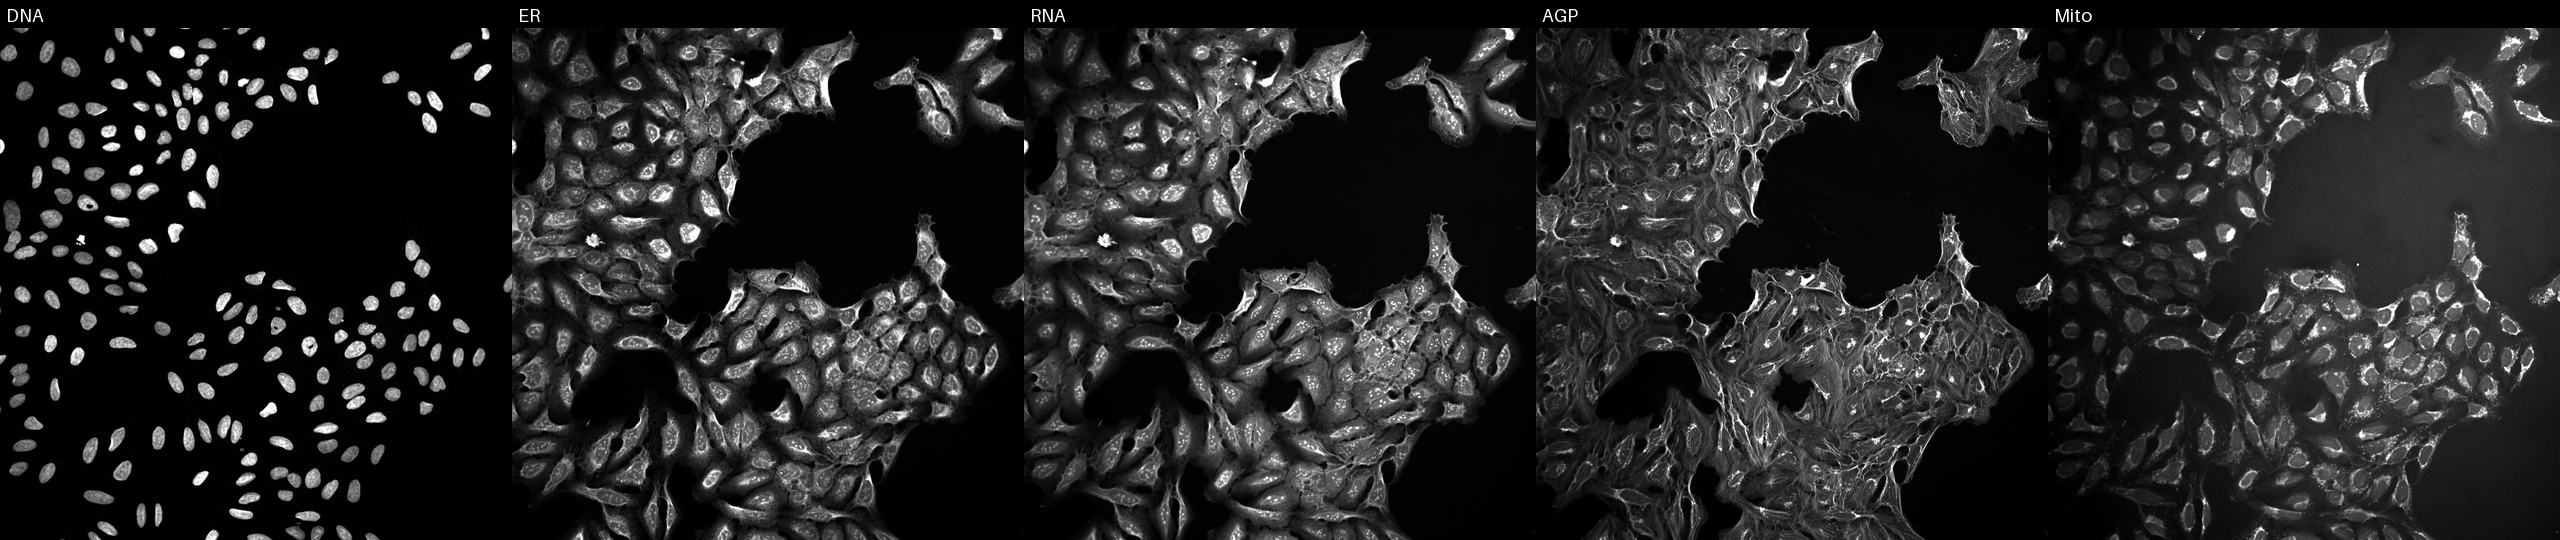
U2OS cells, Cell Painting assay, perturbed with a small-molecule compound (InChIKey CEGZJOSWOALEDJ-UHFFFAOYSA-N) [SMILES: CN=c1cc(C(=O)N2CC(c3ccc(OC)cc3)C3C2C2CCN3CC2)cc[nH]1] (JUMP id JCP2022_010567). The five panels, left to right, show DNA, ER, RNA, AGP, and Mito. Each panel is percentile-stretched 16-bit fluorescence. Source 10, plate Dest210531-152324, well N21.